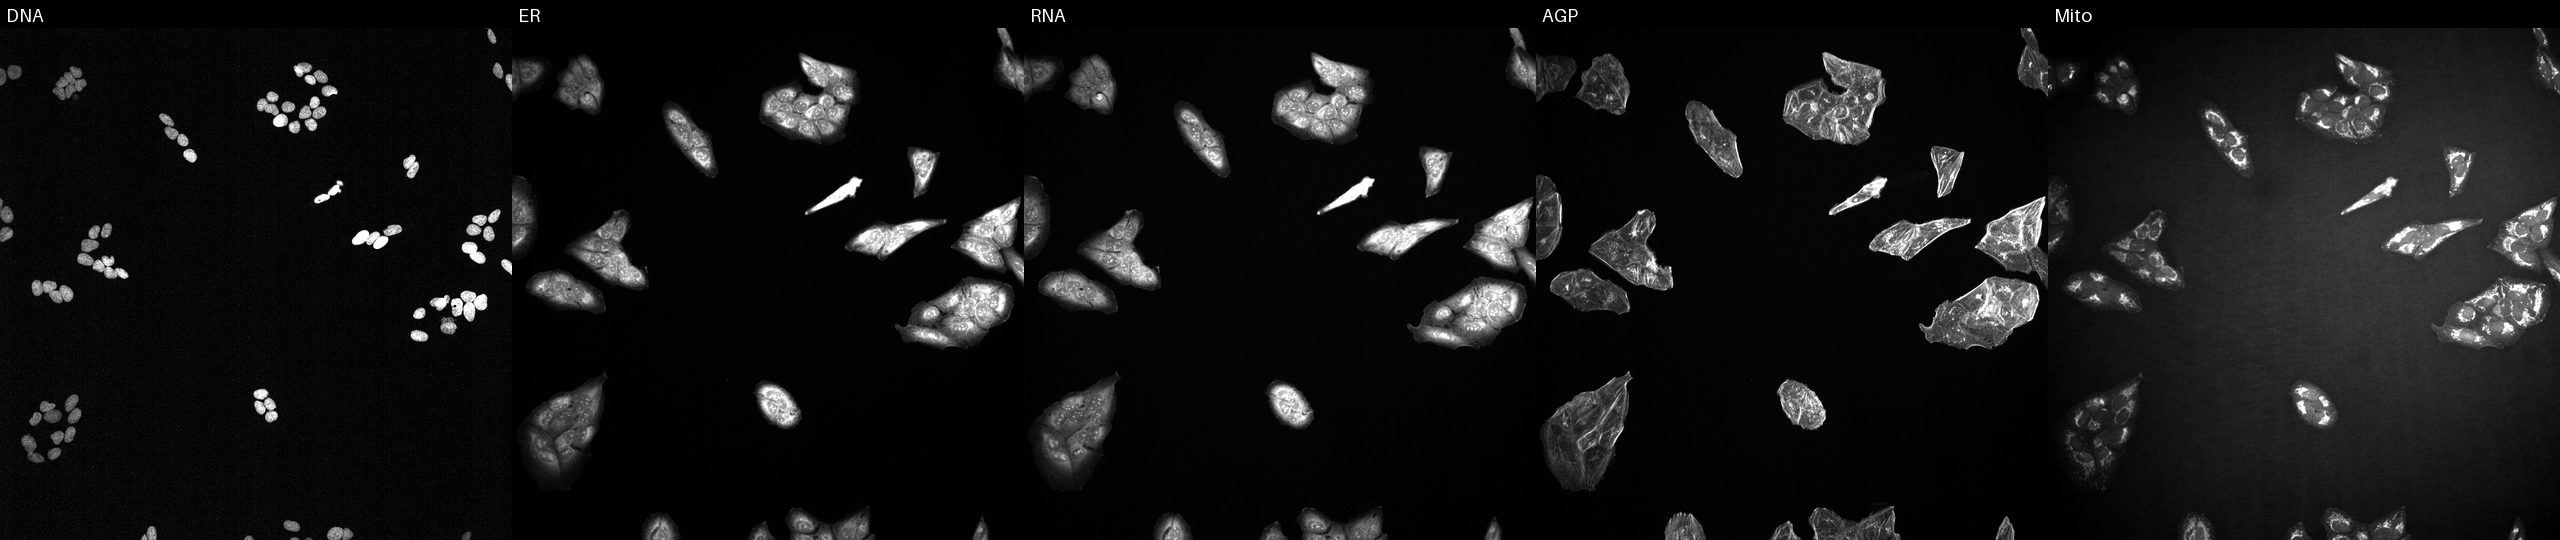
Five-channel Cell Painting image of U2OS cells treated with a small-molecule compound (InChIKey ZVPDNRVYHLRXLX-UHFFFAOYSA-N). The five panels, left to right, show DNA, ER, RNA, AGP, and Mito.